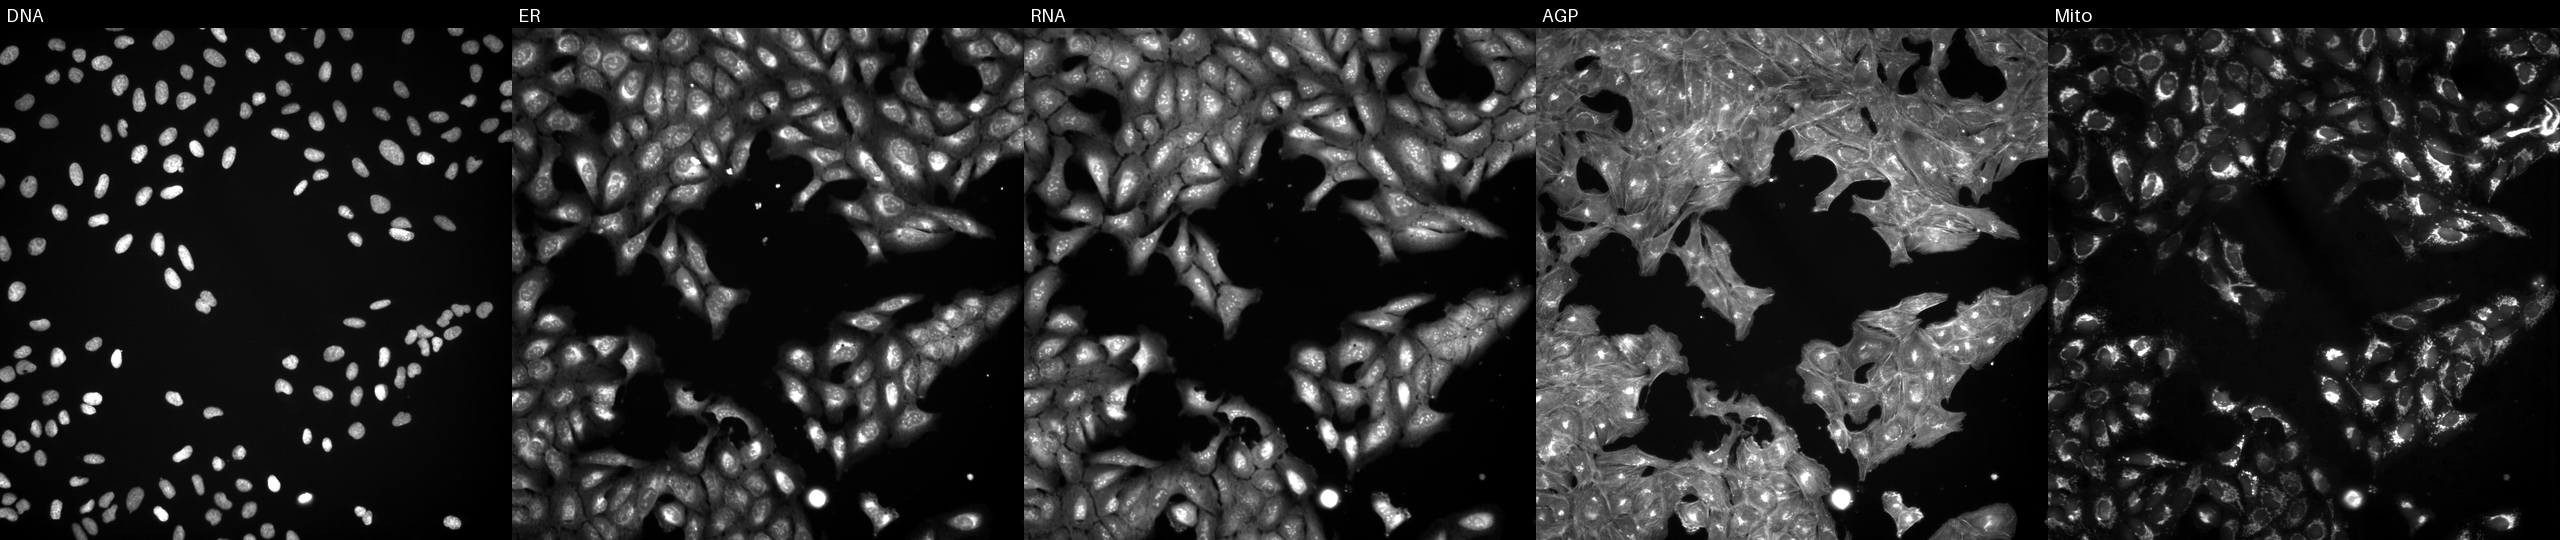
Five-channel Cell Painting image of U2OS cells treated with a small-molecule compound [SMILES: NCC(CC(=O)O)c1ccc(Cl)cc1] (JUMP id JCP2022_046239). The five panels, left to right, show DNA (nuclei); ER (endoplasmic reticulum); RNA (nucleoli and cytoplasmic RNA); AGP (actin cytoskeleton, Golgi, and plasma membrane); Mito (mitochondria). Source 3, plate JCPQC053, well G13.